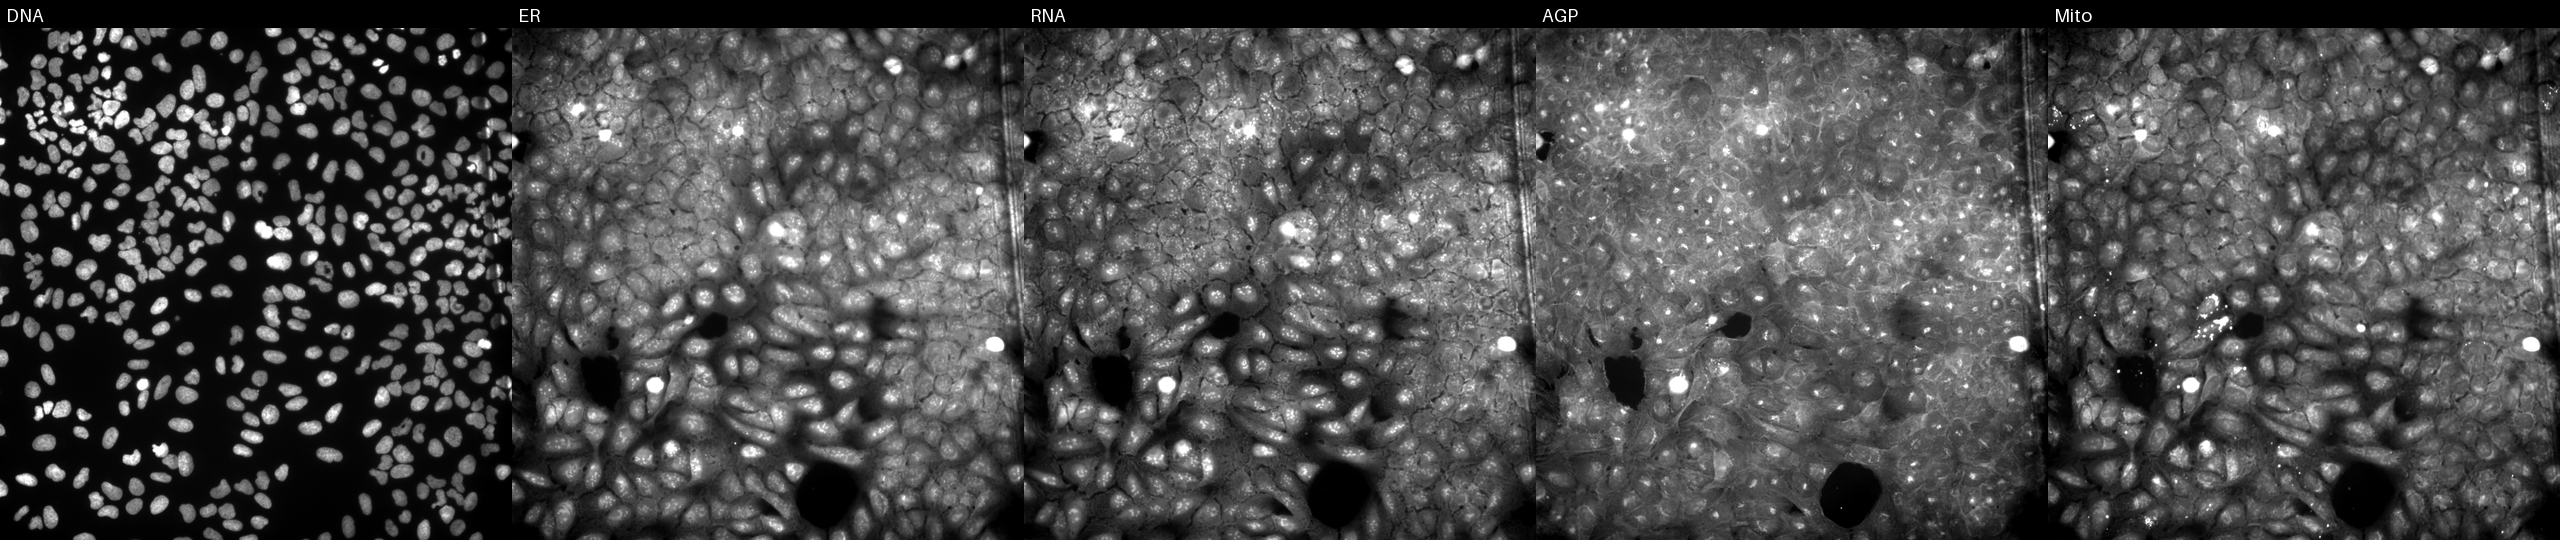
JUMP Cell Painting — COMPOUND plate. U2OS cells treated with a small-molecule compound (InChIKey NVLSIZITFJRWPY-UHFFFAOYSA-N) (JUMP id JCP2022_061618). Panels show, left to right, DNA, ER, RNA, AGP, and Mito.